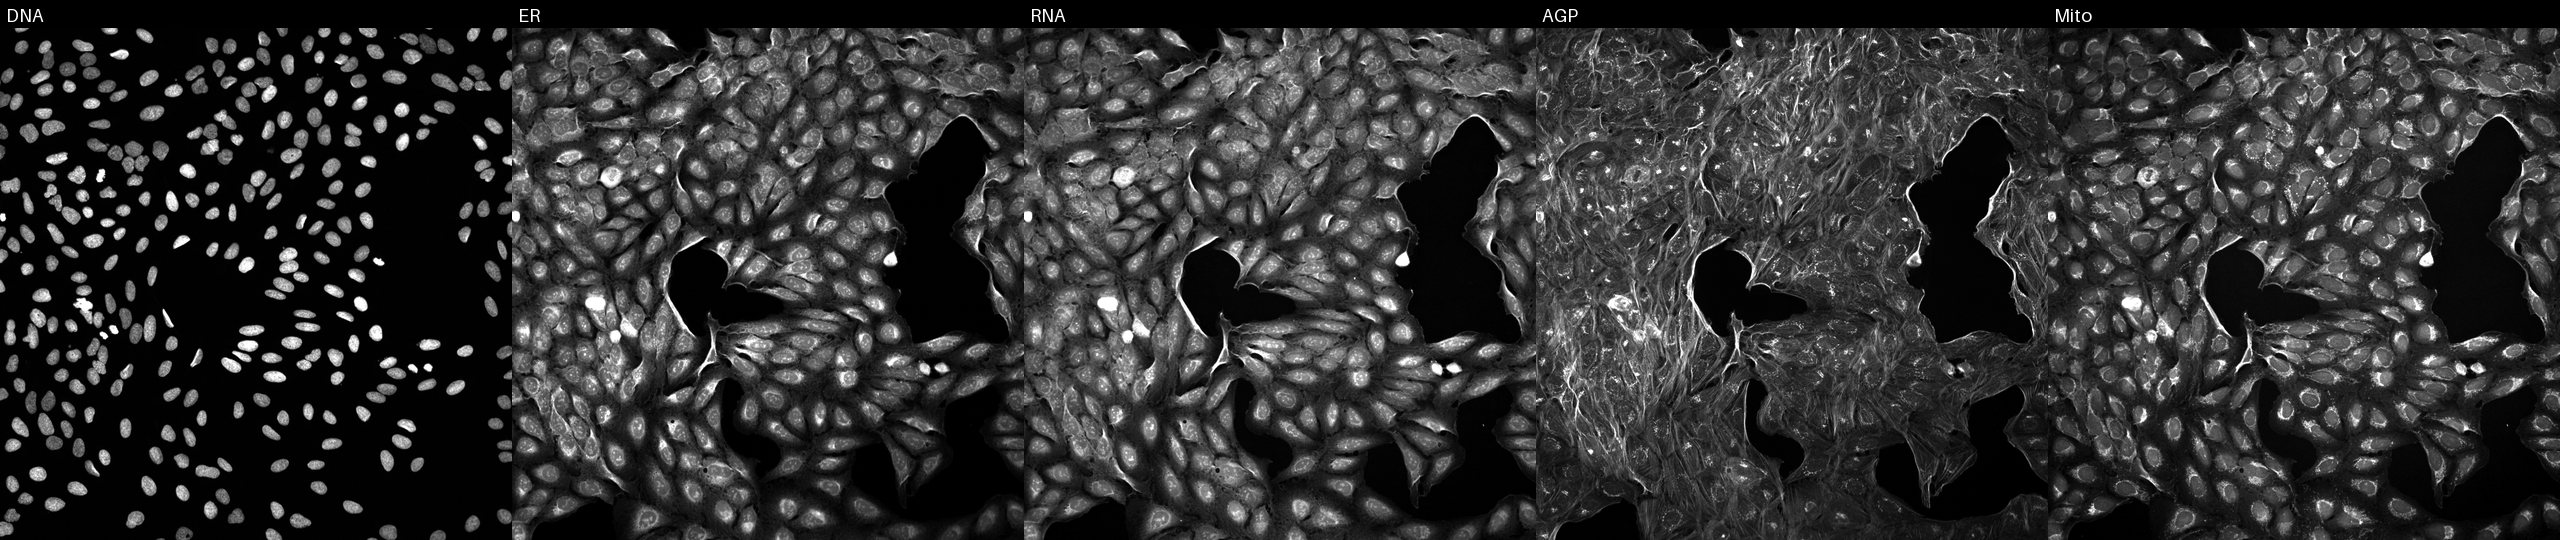
U2OS cells, Cell Painting assay, treated with a small-molecule compound (InChIKey ALBKMJDFBZVHAK-UHFFFAOYSA-N) [SMILES: CCOC(=O)c1ncc2[nH]c3ccc(OCc4ccccc4)cc3c2c1COC] (JUMP id JCP2022_002118). Channels (left→right): DNA, ER, RNA, AGP, and Mito. Each panel is percentile-stretched 16-bit fluorescence.